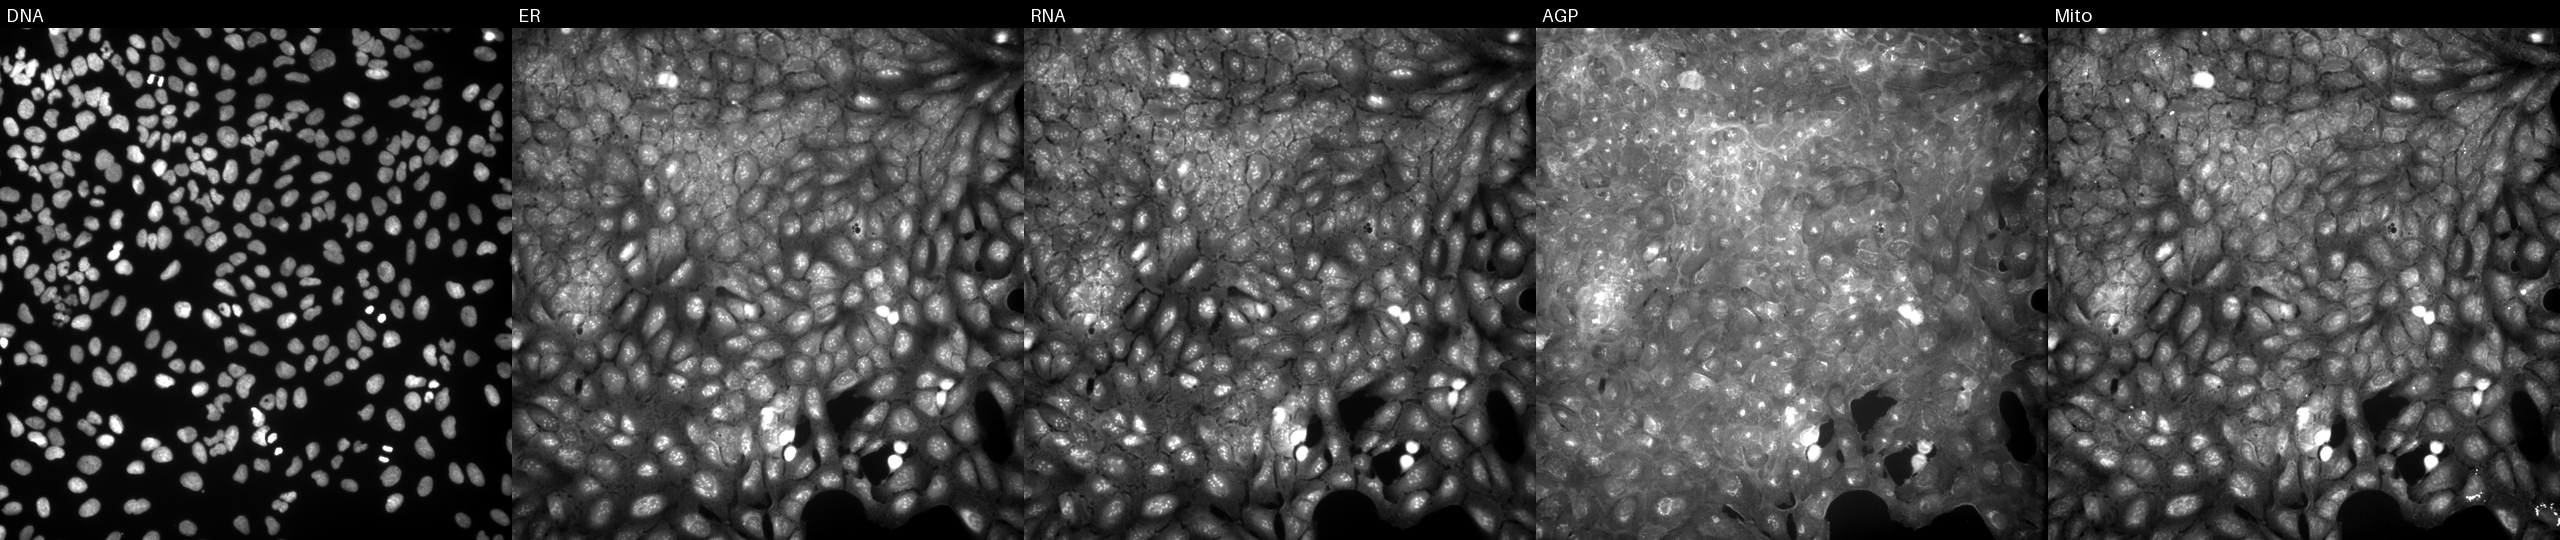
JUMP Cell Painting — COMPOUND plate. U2OS cells perturbed with a small-molecule compound (InChIKey SQELFMOZMHVIGU-UHFFFAOYSA-N). Panels show, left to right, DNA (nuclei); ER (endoplasmic reticulum); RNA (nucleoli and cytoplasmic RNA); AGP (actin cytoskeleton, Golgi, and plasma membrane); Mito (mitochondria).